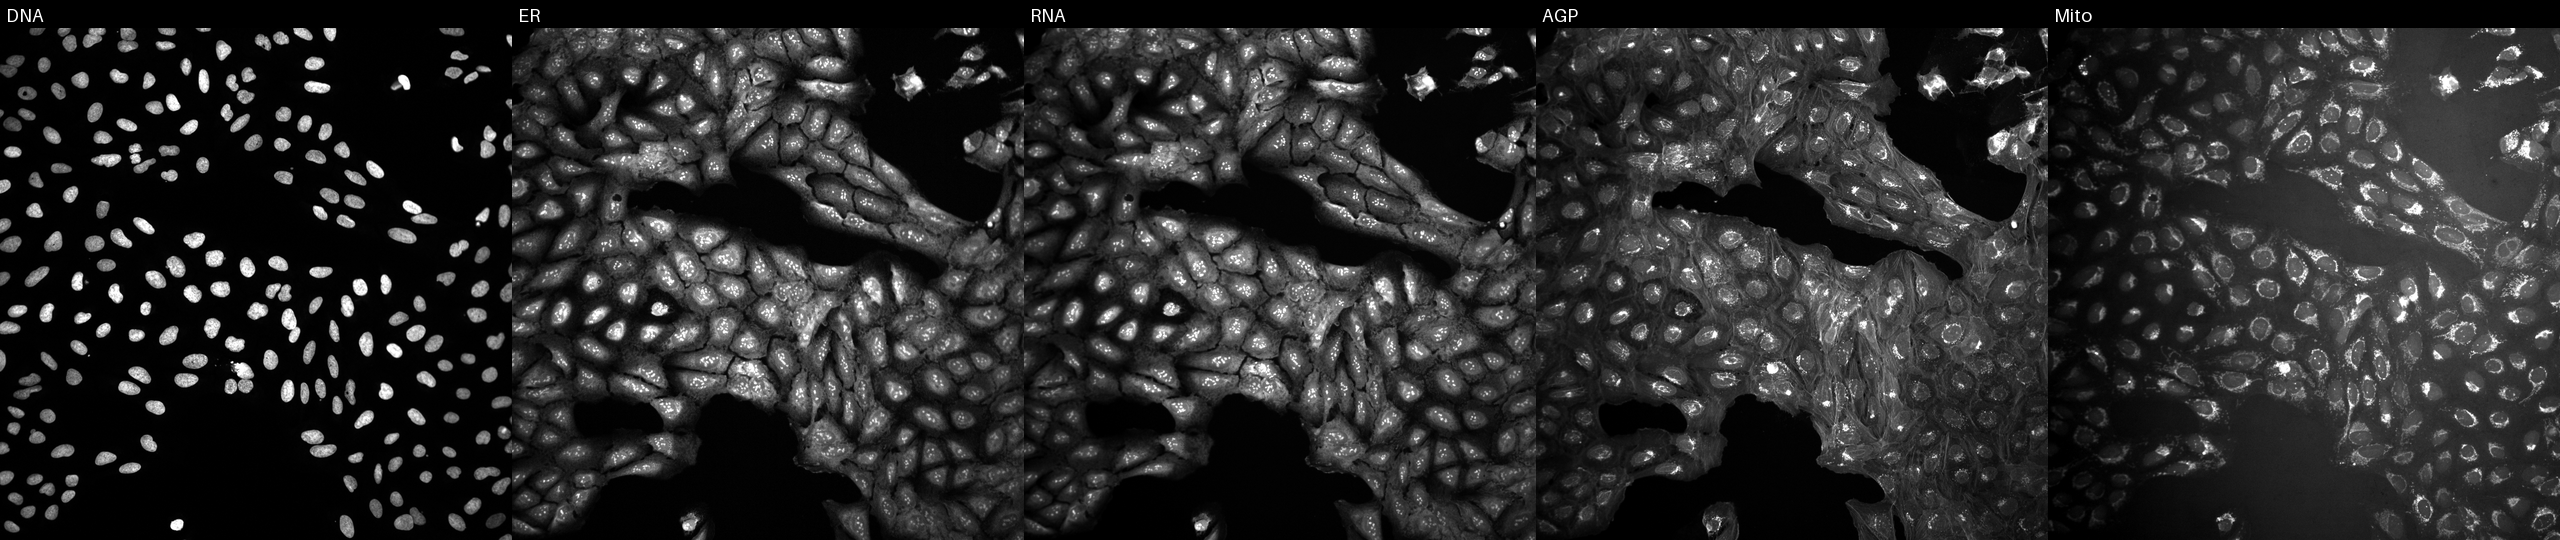
The five panels, left to right, show DNA (nuclei); ER (endoplasmic reticulum); RNA (nucleoli and cytoplasmic RNA); AGP (actin cytoskeleton, Golgi, and plasma membrane); Mito (mitochondria). U2OS osteosarcoma cells exposed to DMSO alone as a negative control. Cell Painting assay, JUMP-CP dataset. Source 10, plate Dest210531-152149, well I23.